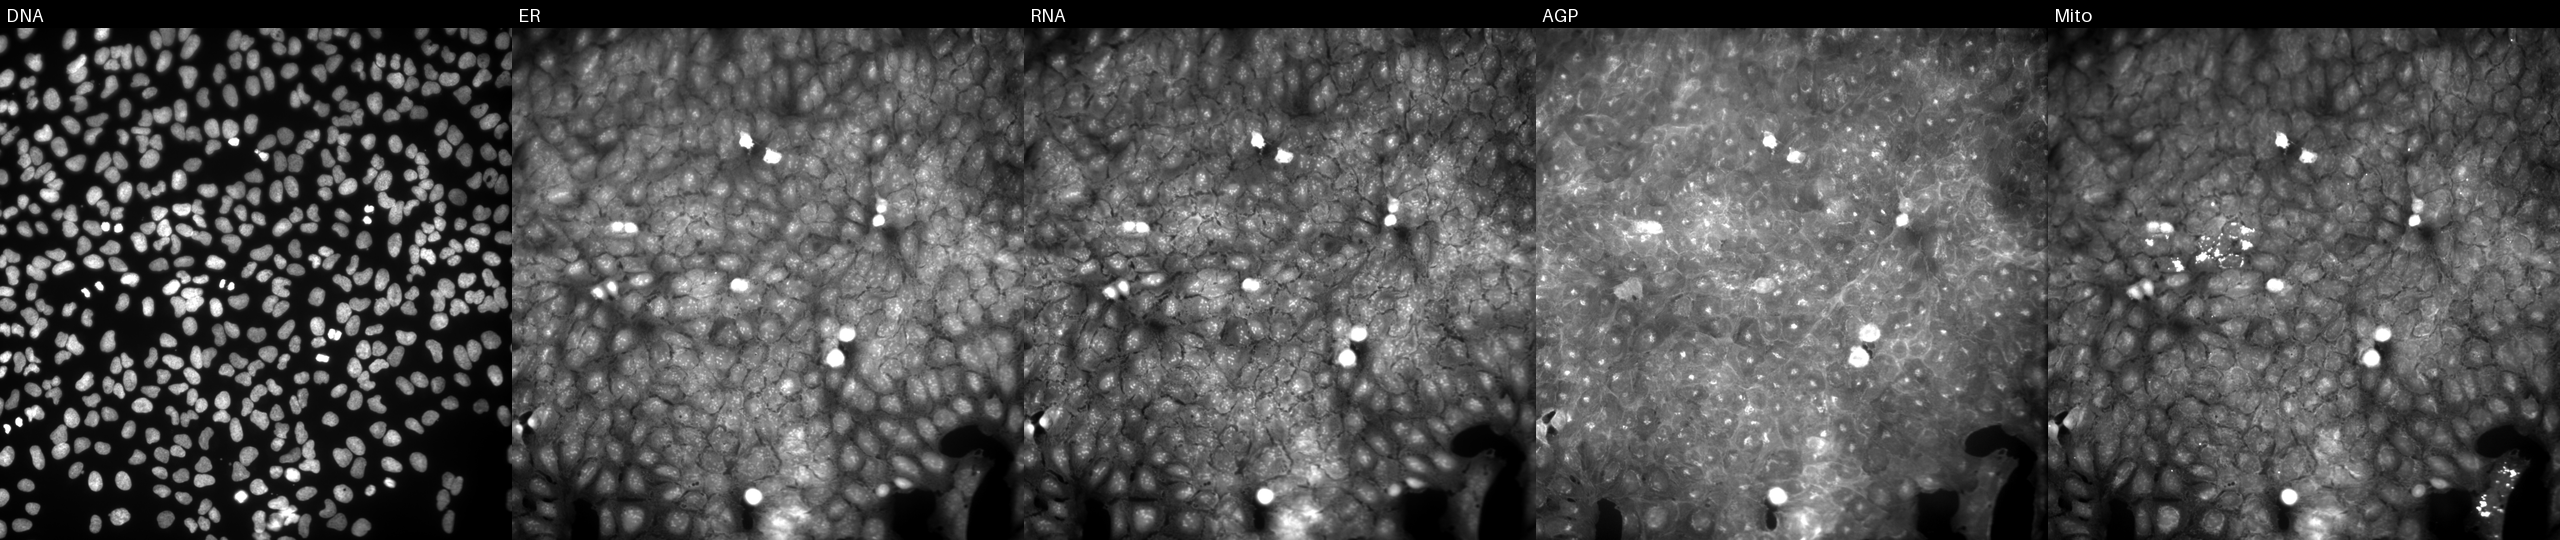
Five-channel Cell Painting image of U2OS cells perturbed with a small-molecule compound (InChIKey ZUFIZZCWBPYZKE-UHFFFAOYSA-N) [SMILES: CCCCOc1ccc(S(=O)(=O)N2CCN(c3ccccc3OCC)CC2)cc1]. The five panels, left to right, show DNA, ER, RNA, AGP, and Mito. Source 9, plate GR00003381, well AA39.